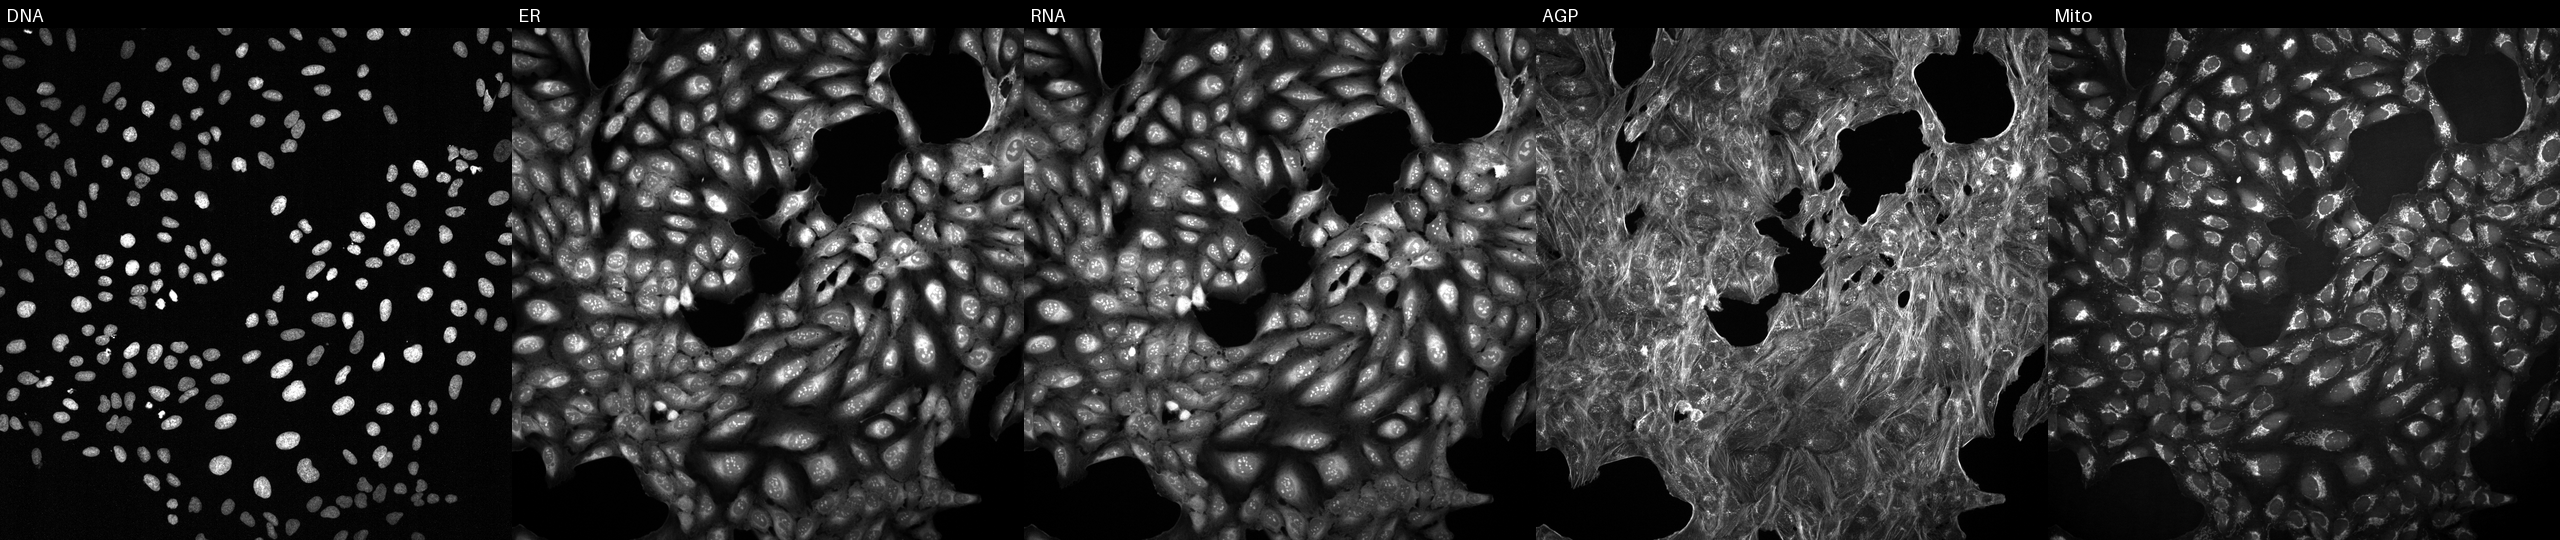
U2OS cells, Cell Painting assay, treated with DMSO vehicle only (negative control) (JUMP id JCP2022_033924). Channels (left→right): DNA (nuclei); ER (endoplasmic reticulum); RNA (nucleoli and cytoplasmic RNA); AGP (actin cytoskeleton, Golgi, and plasma membrane); Mito (mitochondria). Each panel is percentile-stretched 16-bit fluorescence. Source 2, plate 1053600674, well N20.